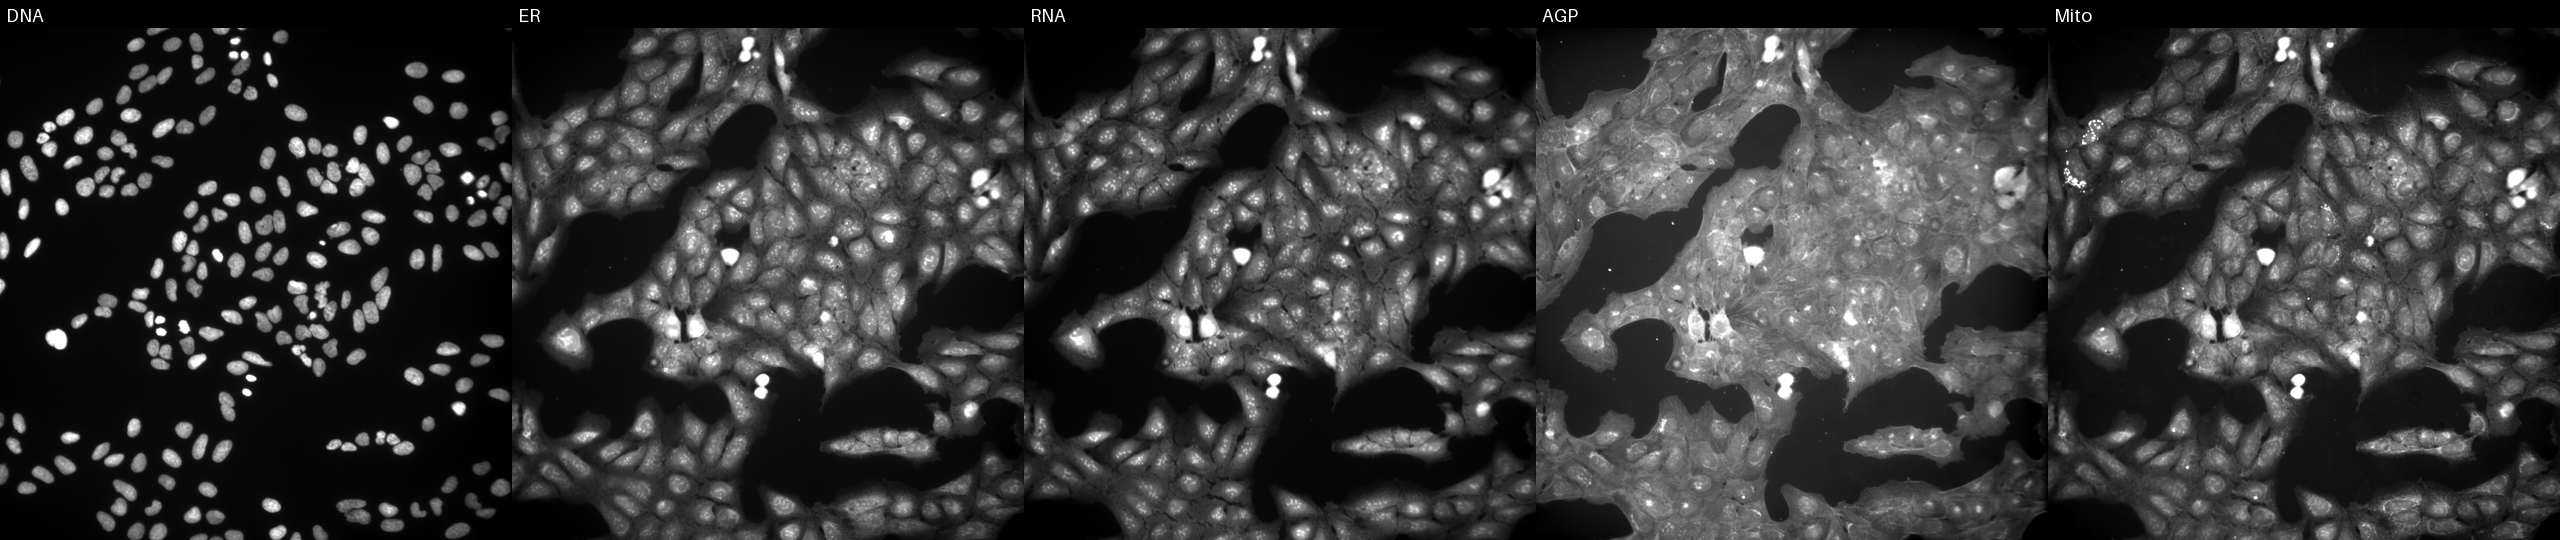
From left to right: DNA (nuclei); ER (endoplasmic reticulum); RNA (nucleoli and cytoplasmic RNA); AGP (actin cytoskeleton, Golgi, and plasma membrane); Mito (mitochondria). U2OS osteosarcoma cells perturbed with a small-molecule compound (InChIKey FKJDQTBTNSTNEL-UHFFFAOYSA-N) (JUMP id JCP2022_021207). Cell Painting assay, JUMP-CP dataset. Source 9, plate GR00003381, well C40.